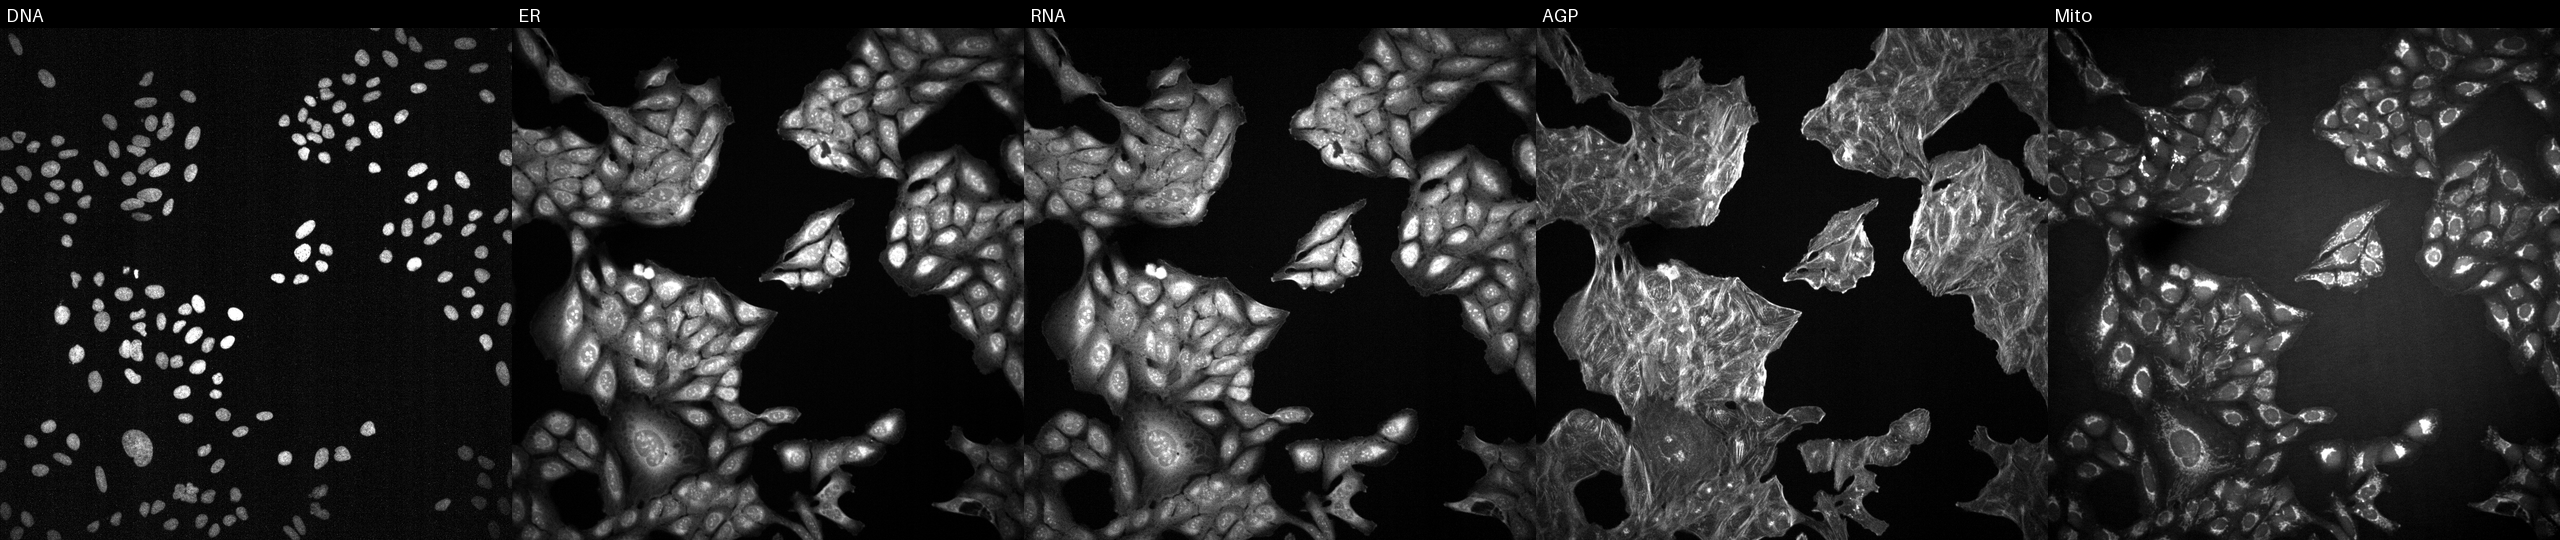
Five-channel Cell Painting image of U2OS cells exposed to a small-molecule compound (InChIKey WRLVHADVOGFZOZ-UHFFFAOYSA-N). Channels (left→right): DNA, ER, RNA, AGP, and Mito. Source 2, plate 1053599503, well F18.